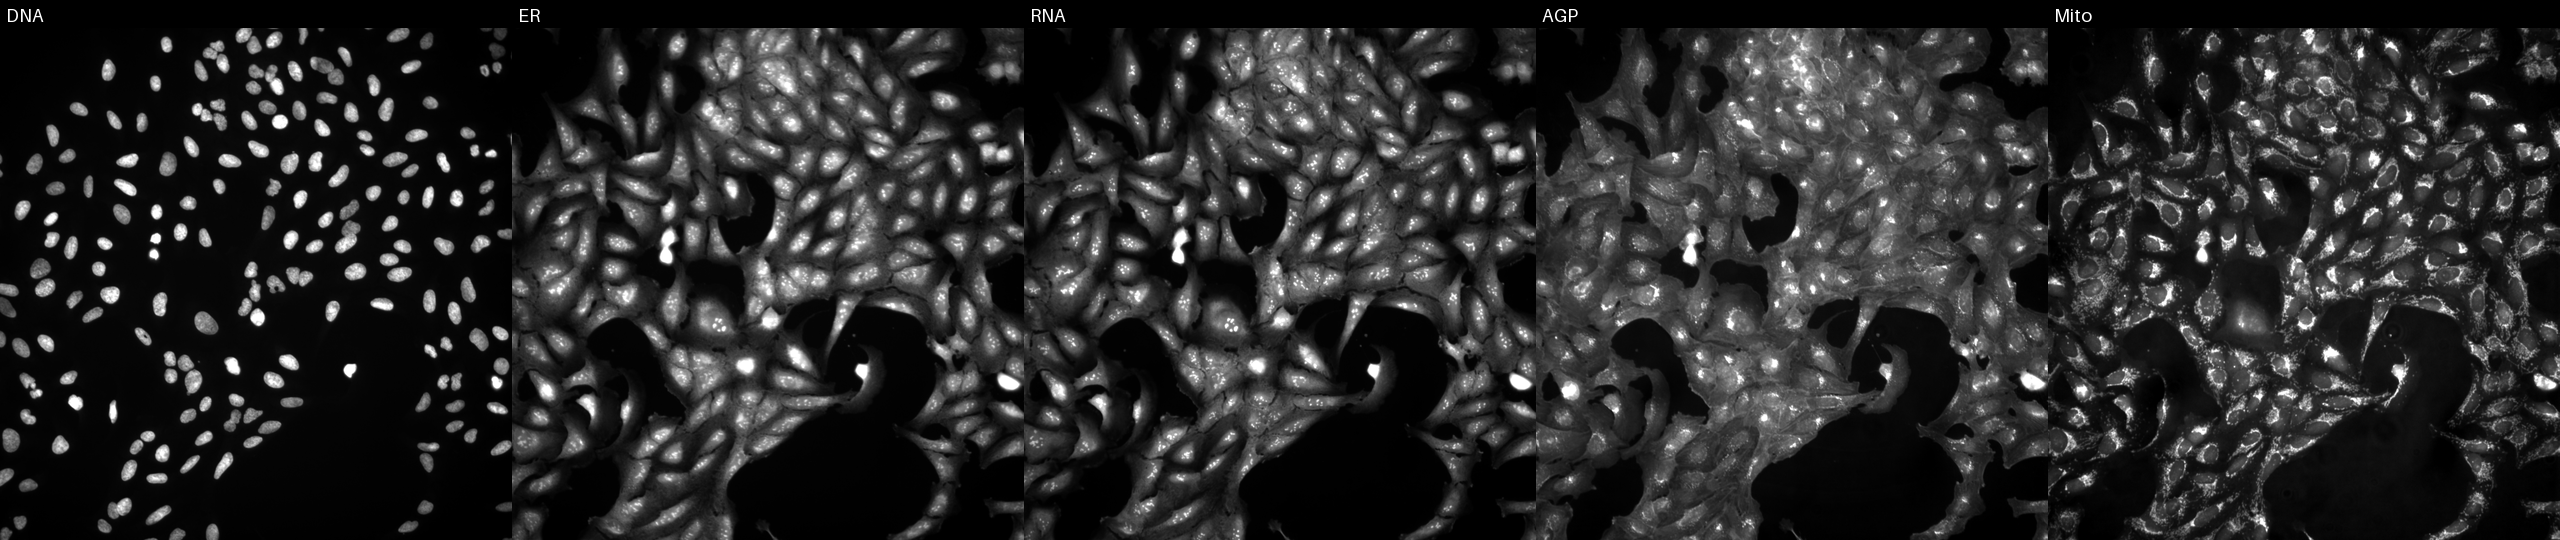
Five-channel Cell Painting image of U2OS cells untreated (empty-well control). From left to right: DNA, ER, RNA, AGP, and Mito.